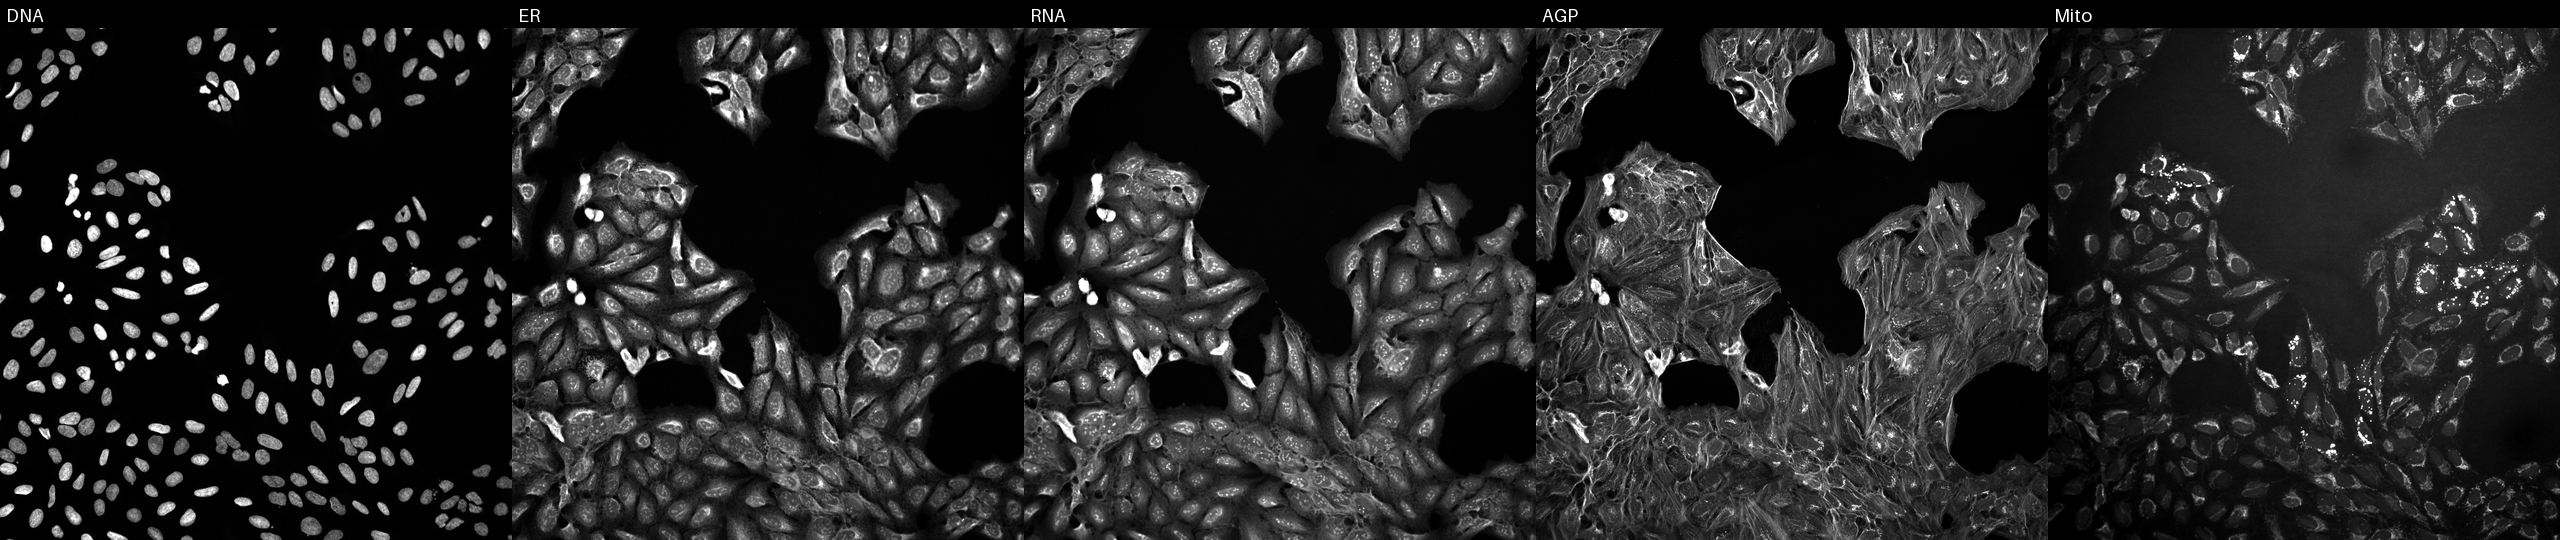
Five-channel Cell Painting image of U2OS cells perturbed with a small-molecule compound (InChIKey YDYCGWSSIXNNQL-UHFFFAOYSA-N). From left to right: Hoechst 33342, concanavalin A, SYTO 14, phalloidin and WGA, MitoTracker. Source 10, plate Dest210531-152324, well D11.